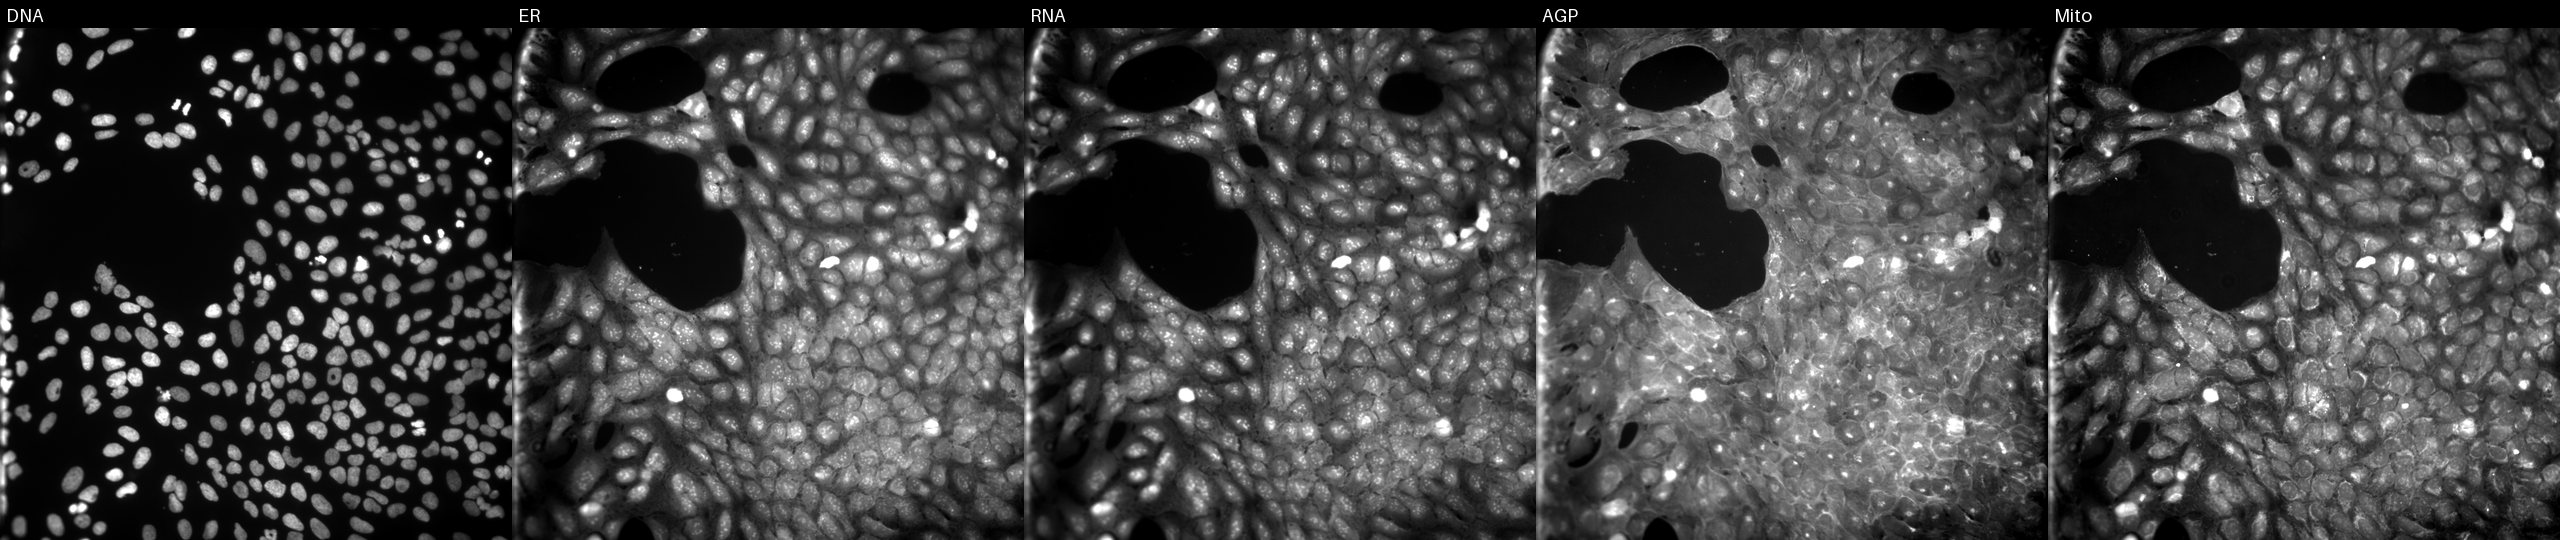
U2OS cells, Cell Painting assay, treated with dexamethasone (positive-control compound) (JUMP id JCP2022_025848). From left to right: Hoechst 33342, concanavalin A, SYTO 14, phalloidin and WGA, MitoTracker. Each panel is percentile-stretched 16-bit fluorescence.